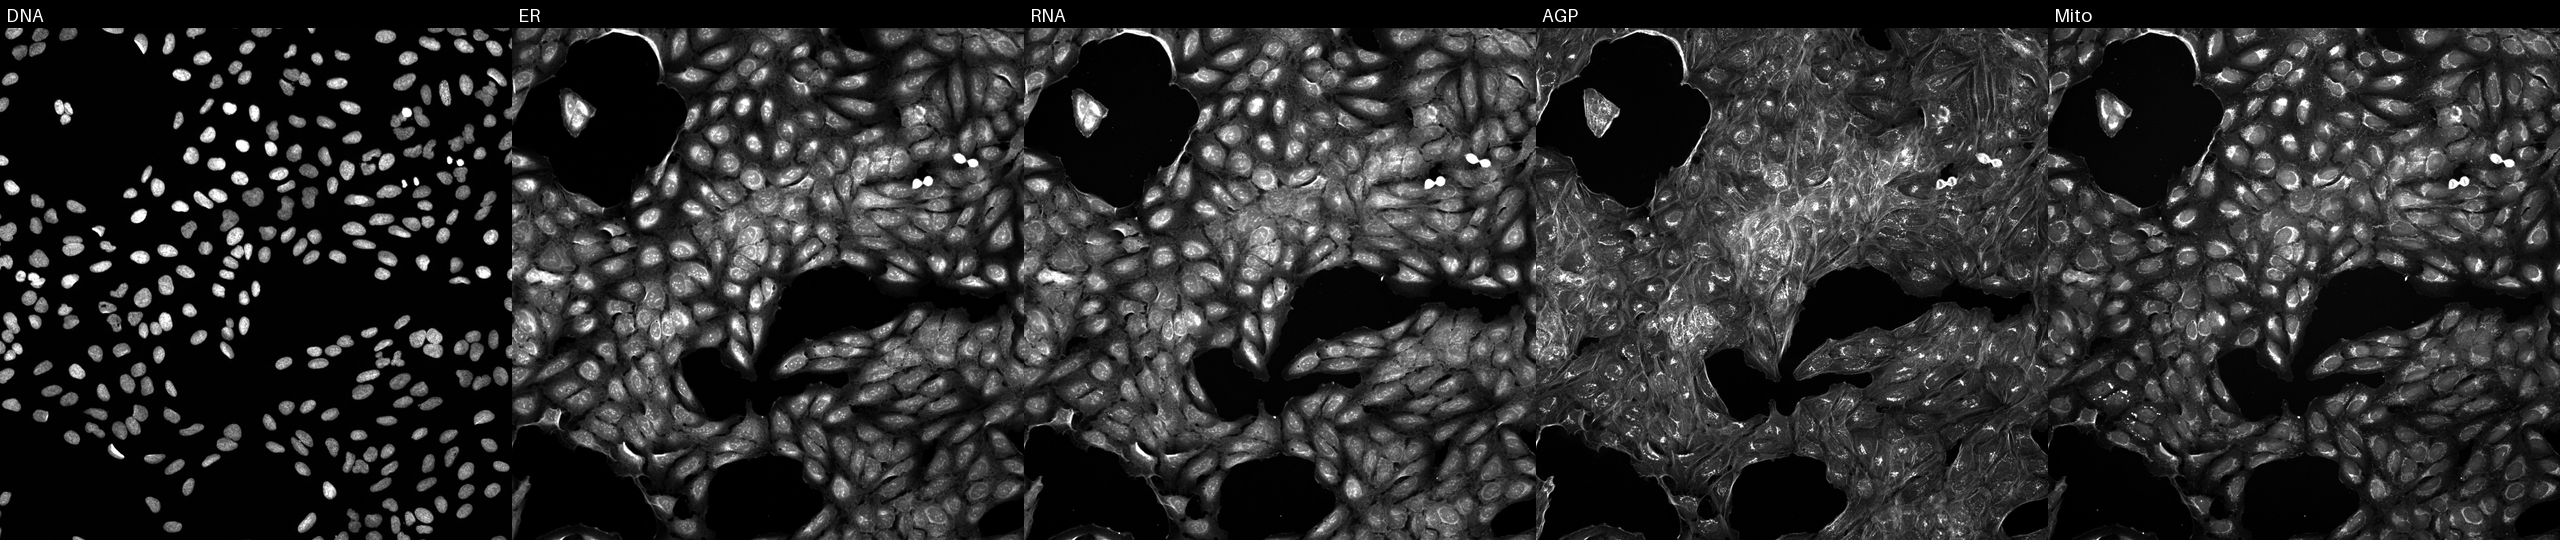
This image strip shows the five Cell Painting channels for a single field of U2OS cells perturbed with a small-molecule compound. From left to right: Hoechst 33342, concanavalin A, SYTO 14, phalloidin and WGA, MitoTracker.